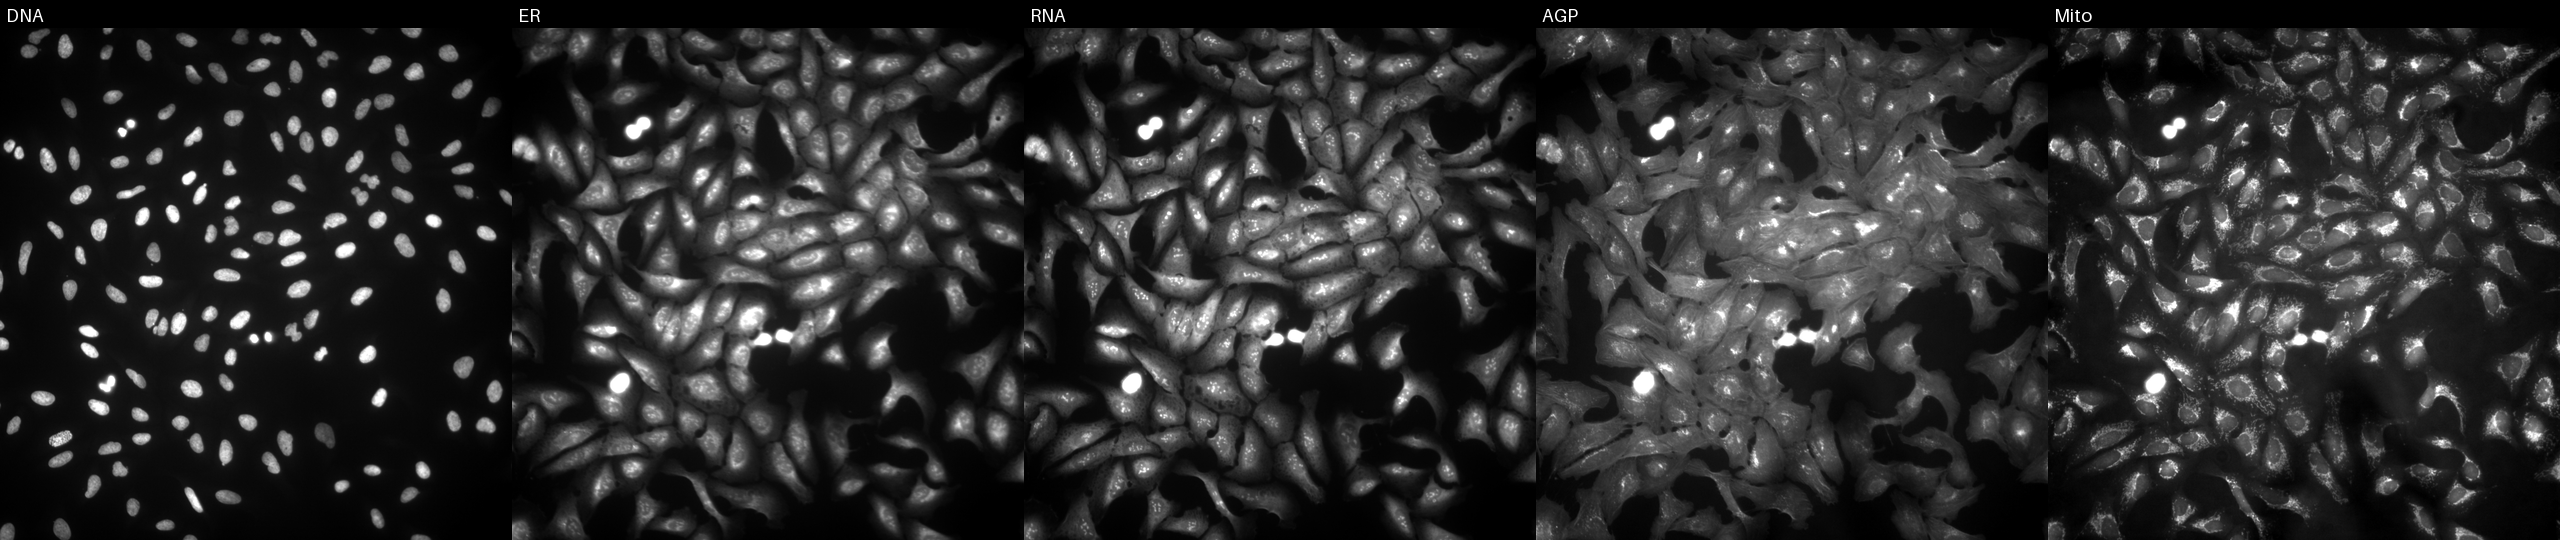
U2OS cells, Cell Painting assay, overexpressing DOK2 via ORF transduction. Panels show, left to right, Hoechst 33342, concanavalin A, SYTO 14, phalloidin and WGA, MitoTracker. Each panel is percentile-stretched 16-bit fluorescence. Source 4, plate BR00123506, well L12.